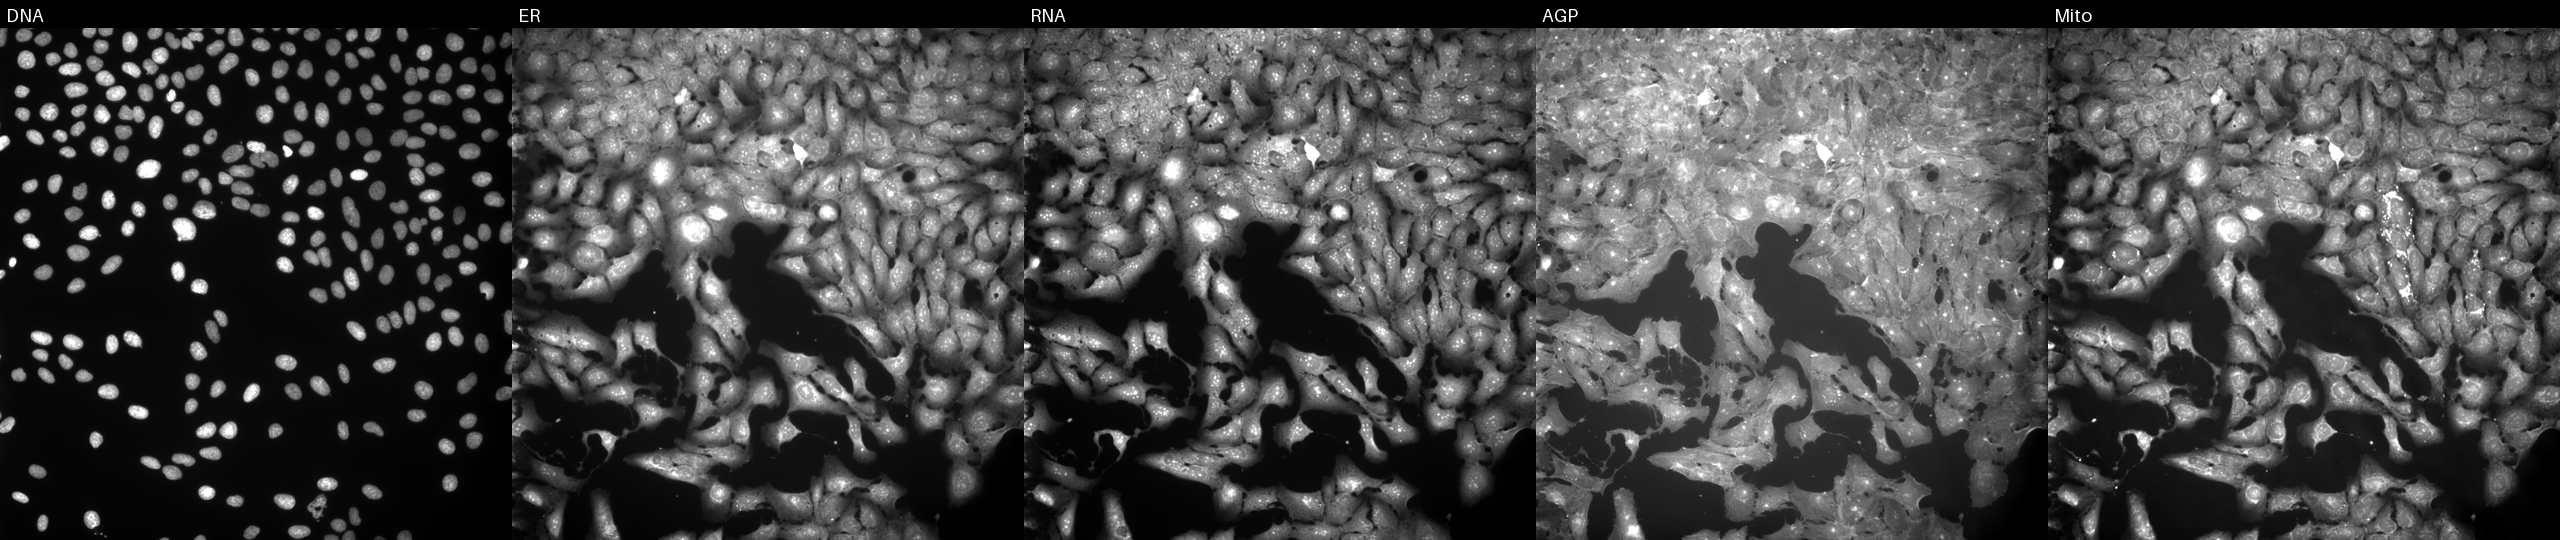
Five-channel Cell Painting image of U2OS cells treated with FK-866 (positive-control compound) (JUMP id JCP2022_046054). The five panels, left to right, show Hoechst 33342, concanavalin A, SYTO 14, phalloidin and WGA, MitoTracker. Source 9, plate GR00003381, well L25.